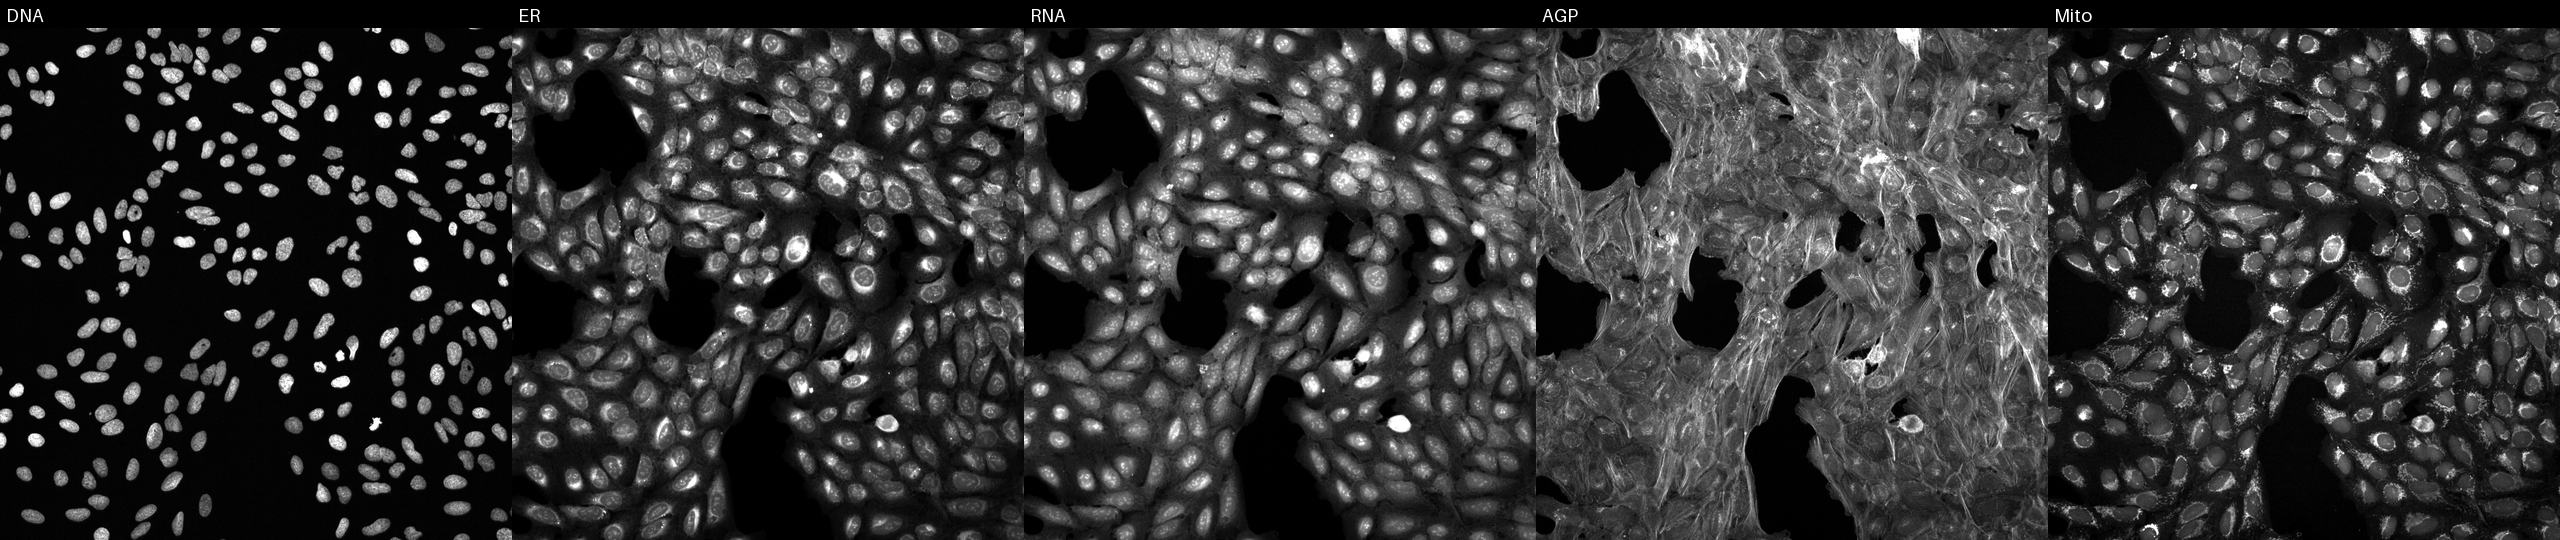
U2OS cells, Cell Painting assay, treated with a small-molecule compound (InChIKey YCYMCMYLORLIJX-UHFFFAOYSA-N) (JUMP id JCP2022_107658). From left to right: DNA, ER, RNA, AGP, and Mito. Each panel is percentile-stretched 16-bit fluorescence.